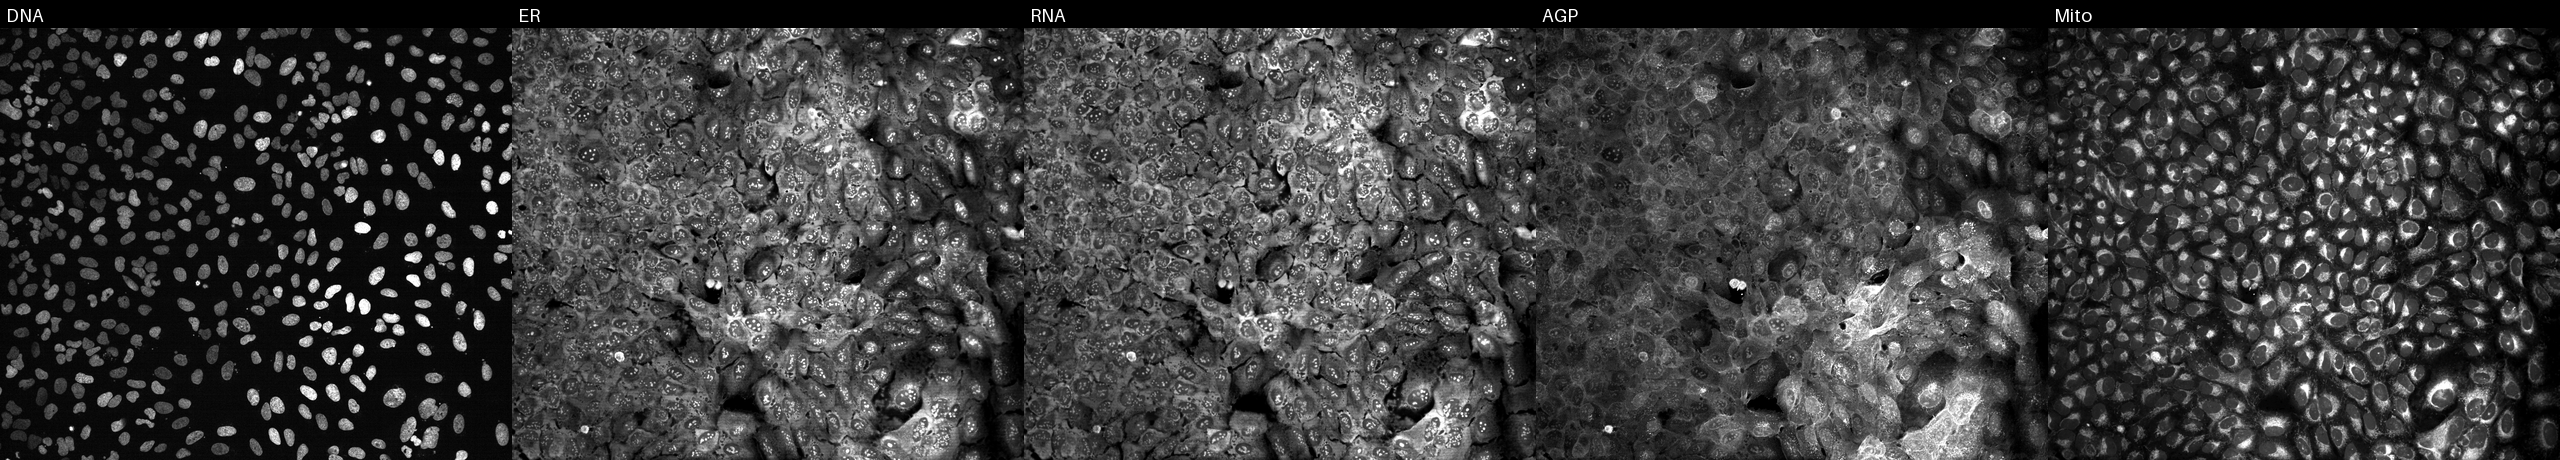
This image strip shows the five Cell Painting channels for a single field of U2OS cells with APOH knocked out by CRISPR (JUMP id JCP2022_800529). From left to right: DNA, ER, RNA, AGP, and Mito. Source 13, plate CP-CC9-R4-04, well C04.